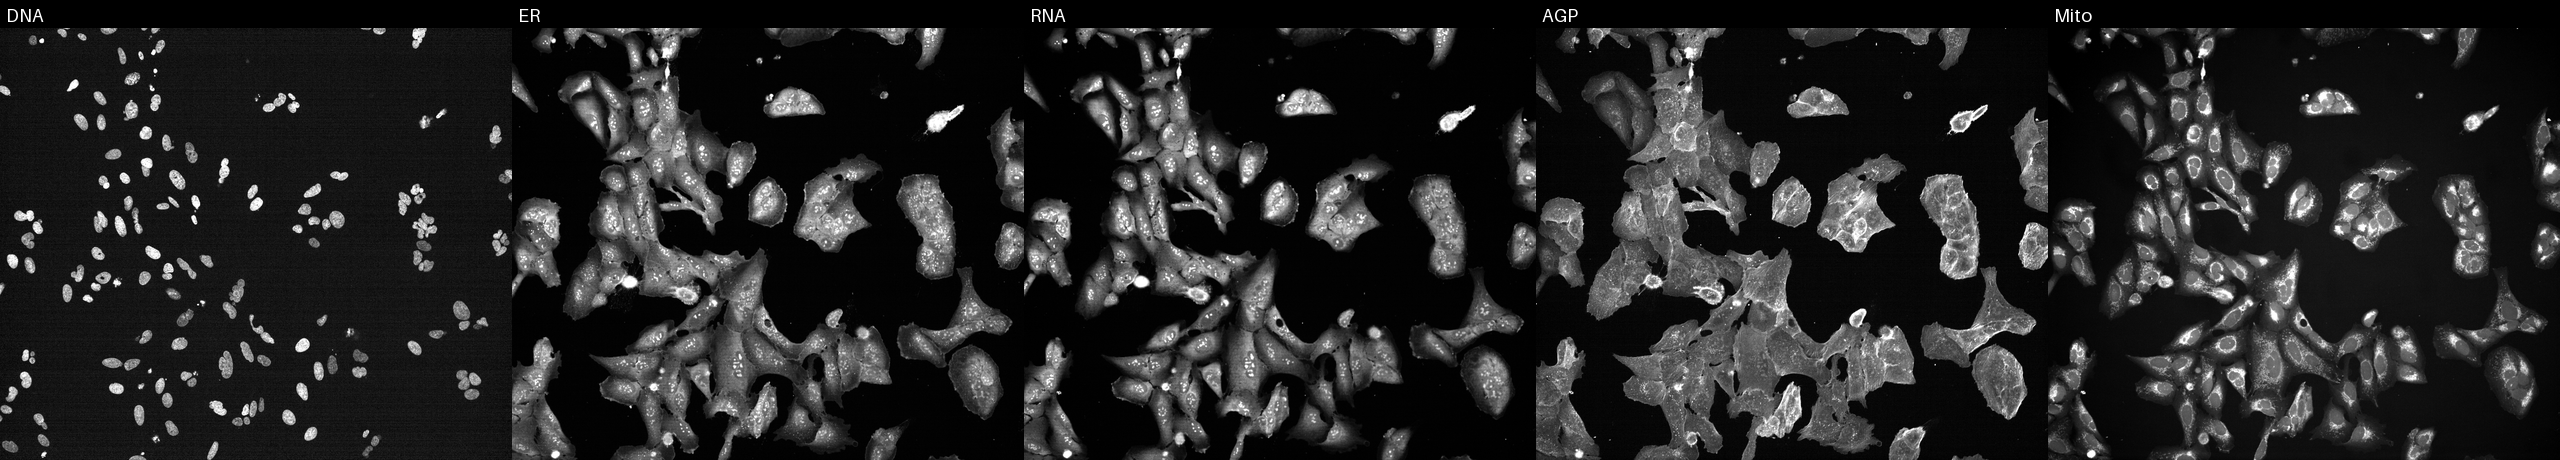
High-content fluorescence microscopy (Cell Painting). Cell line: U2OS. Perturbation: exposed to a small-molecule compound (InChIKey HSTZMXCBWJGKHG-UHFFFAOYSA-N) (JUMP id JCP2022_032353). From left to right: DNA (nuclei); ER (endoplasmic reticulum); RNA (nucleoli and cytoplasmic RNA); AGP (actin cytoskeleton, Golgi, and plasma membrane); Mito (mitochondria).